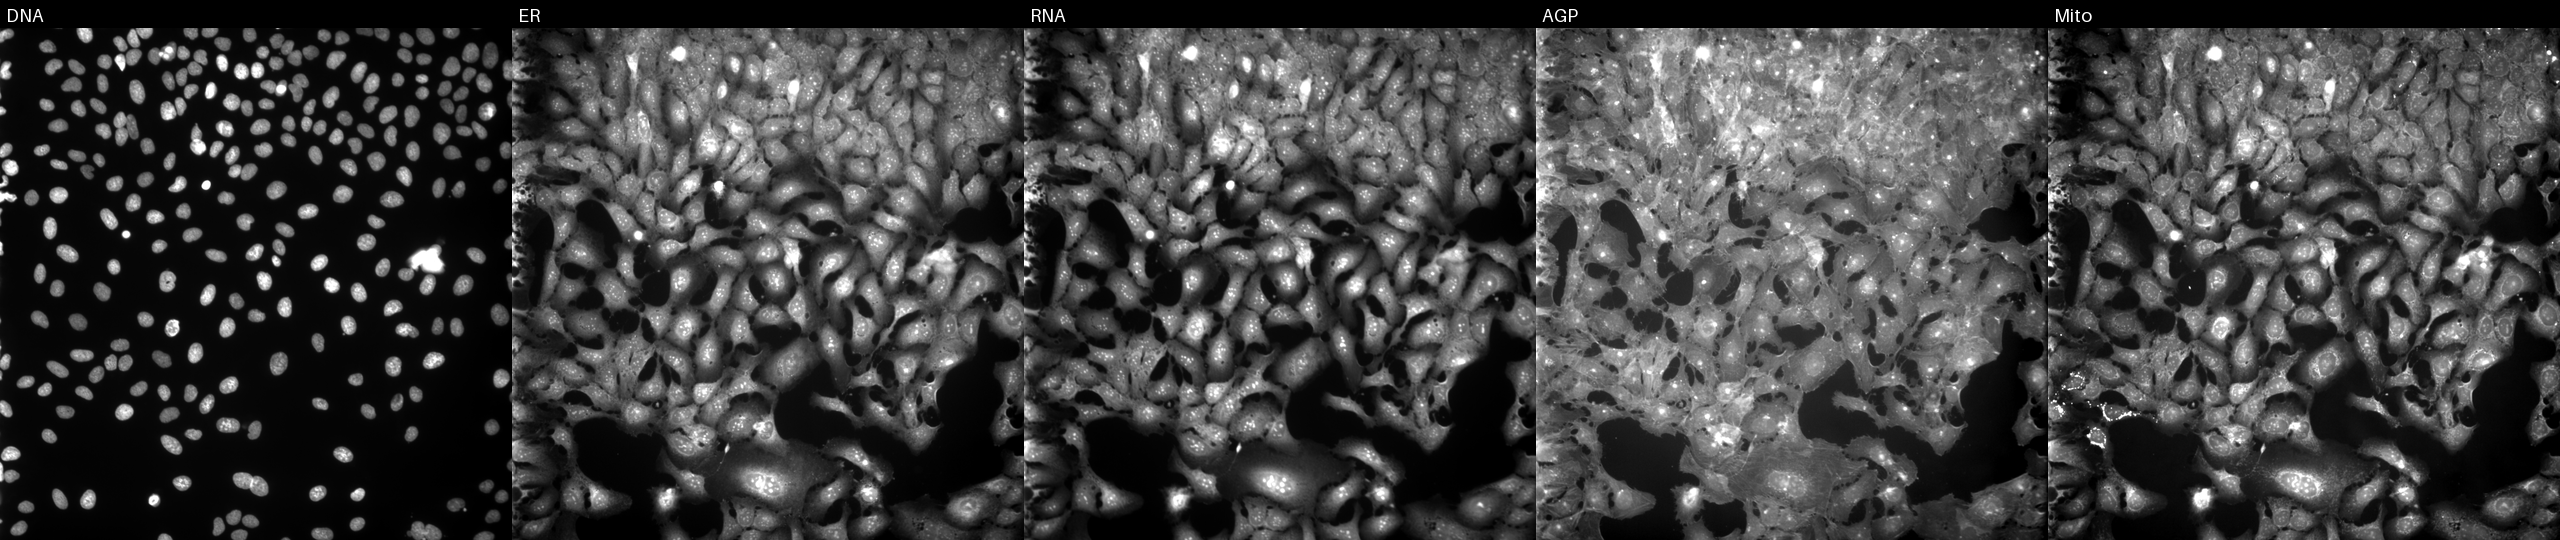
Five-channel Cell Painting image of U2OS cells exposed to the positive-control compound FK-866 (JUMP id JCP2022_046054). Channels (left→right): Hoechst 33342, concanavalin A, SYTO 14, phalloidin and WGA, MitoTracker.